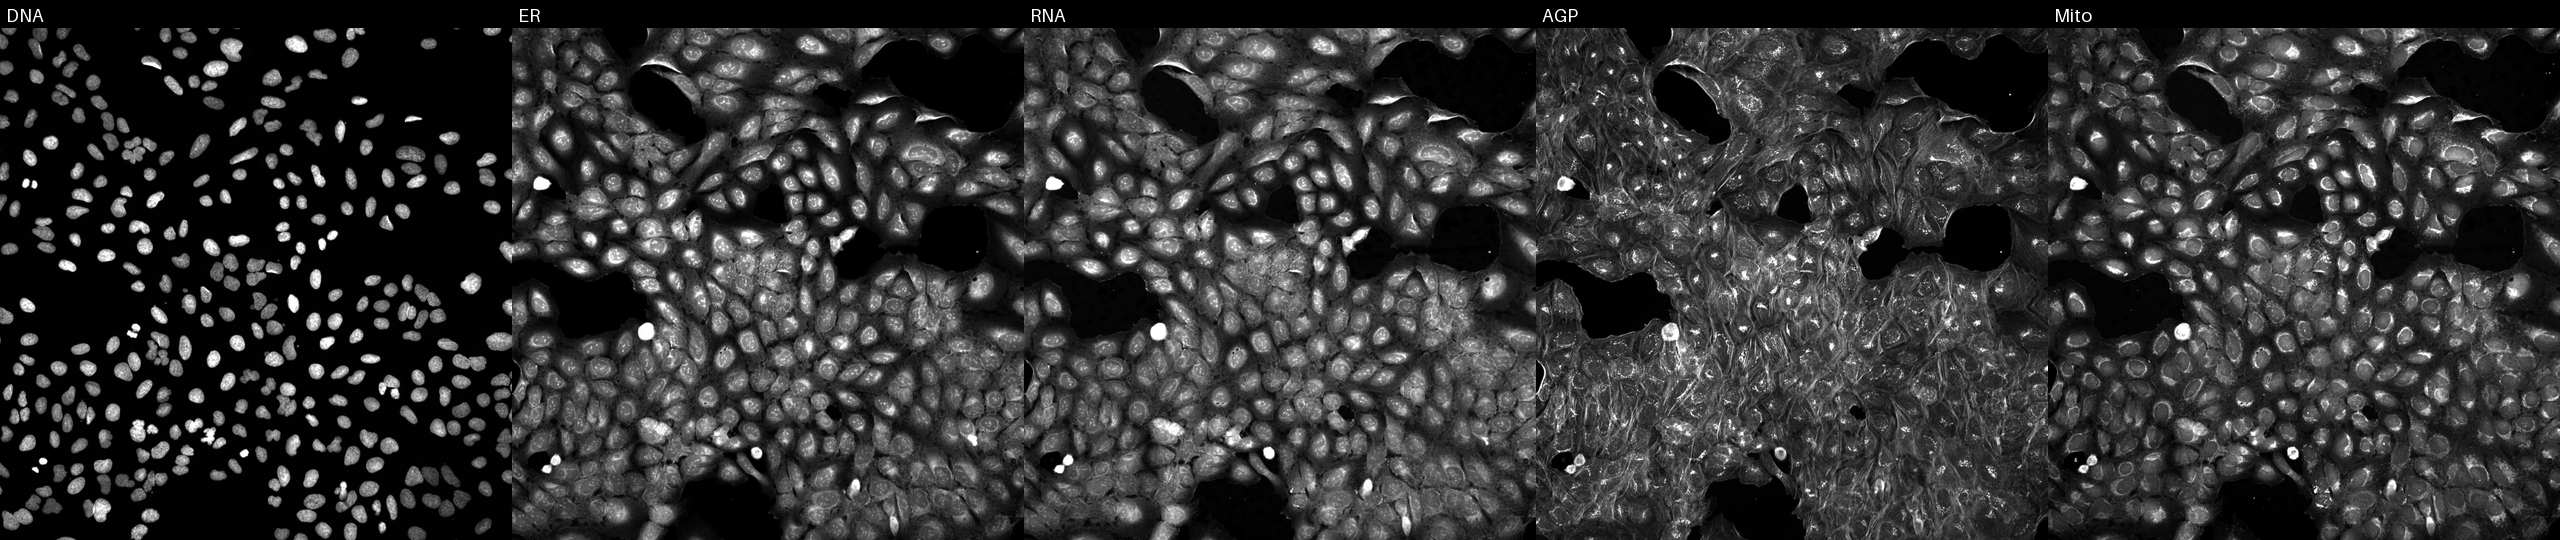
High-content fluorescence microscopy (Cell Painting). Cell line: U2OS. Perturbation: exposed to a small-molecule compound (InChIKey OYWOJAWRTYBPKH-UHFFFAOYSA-N) [SMILES: COc1ccc(OC)c(S(=O)(=O)N2CCC3COCCN(C)C3C2)c1]. The five panels, left to right, show DNA, ER, RNA, AGP, and Mito. Source 5, plate APTJUM106, well D12.